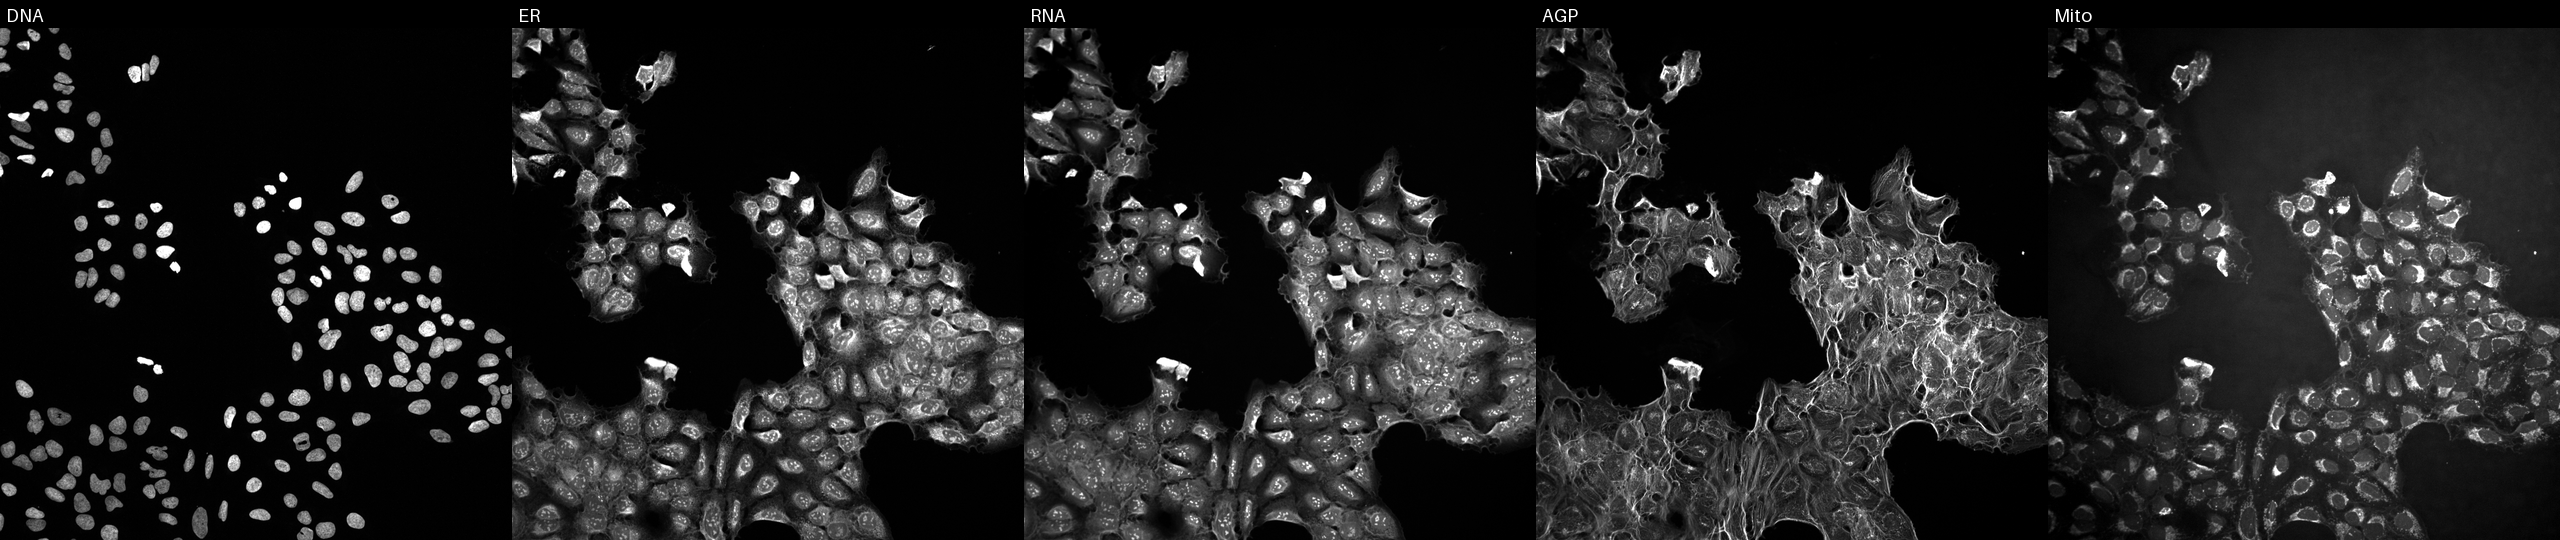
JUMP Cell Painting — TARGET2 plate. U2OS cells exposed to a small-molecule compound (JUMP id JCP2022_062592). From left to right: DNA, ER, RNA, AGP, and Mito. Source 10, plate Dest210727-153003, well N03.